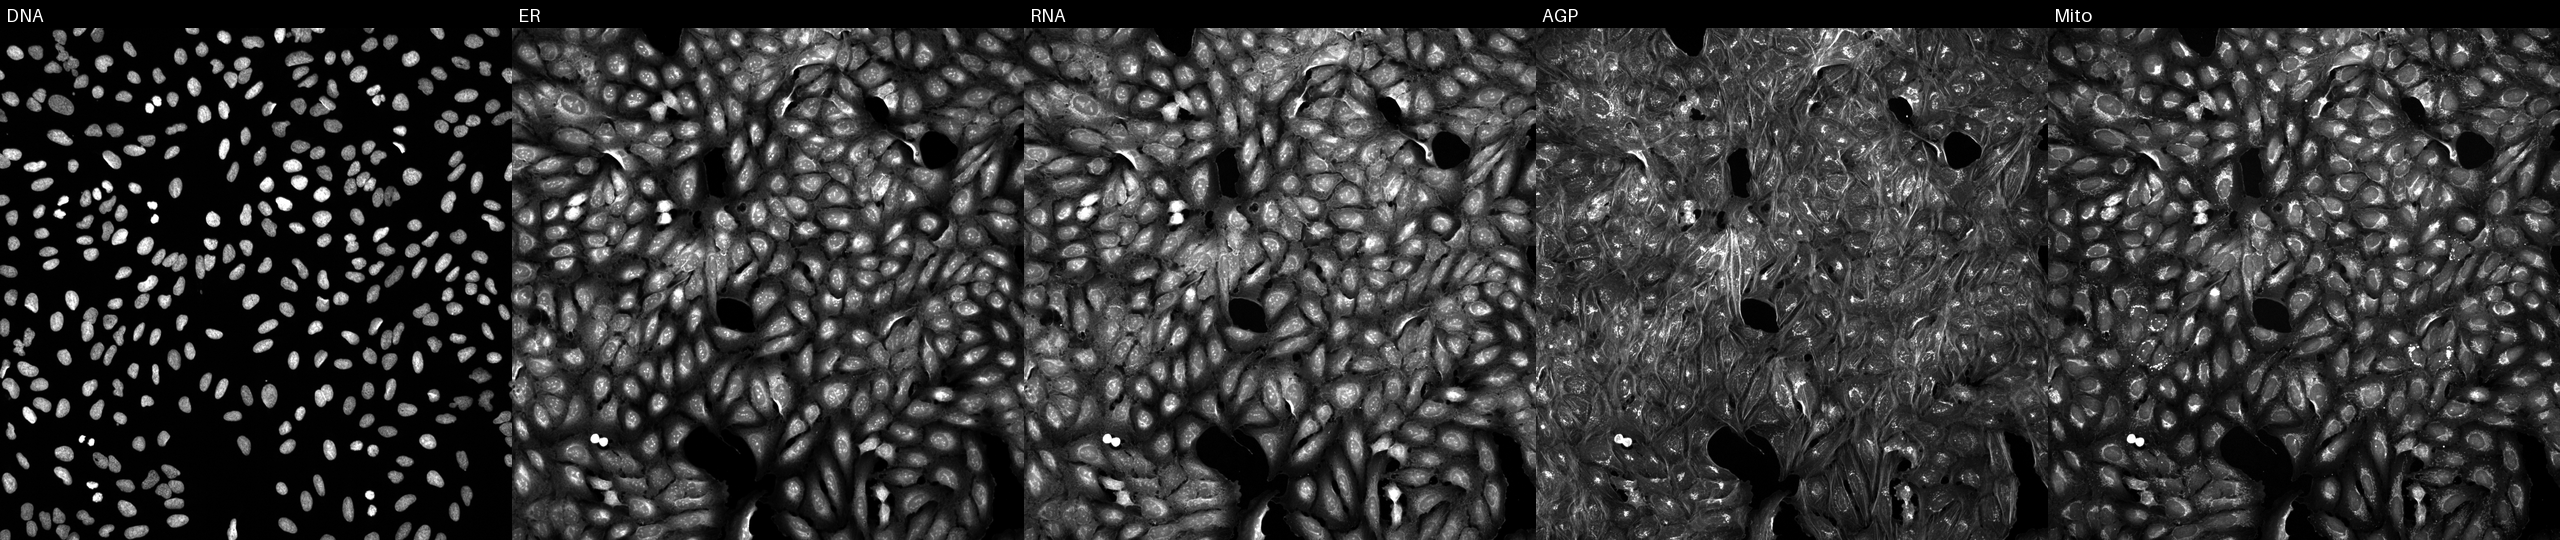
From left to right: DNA (nuclei); ER (endoplasmic reticulum); RNA (nucleoli and cytoplasmic RNA); AGP (actin cytoskeleton, Golgi, and plasma membrane); Mito (mitochondria). U2OS osteosarcoma cells perturbed with a small-molecule compound (InChIKey DHBYIXCQGLLFLB-UHFFFAOYSA-N) [SMILES: COc1ccc(CNC(=O)N2CCCC(Cc3nccn3C)C2)cn1] (JUMP id JCP2022_015886). Cell Painting assay, JUMP-CP dataset.